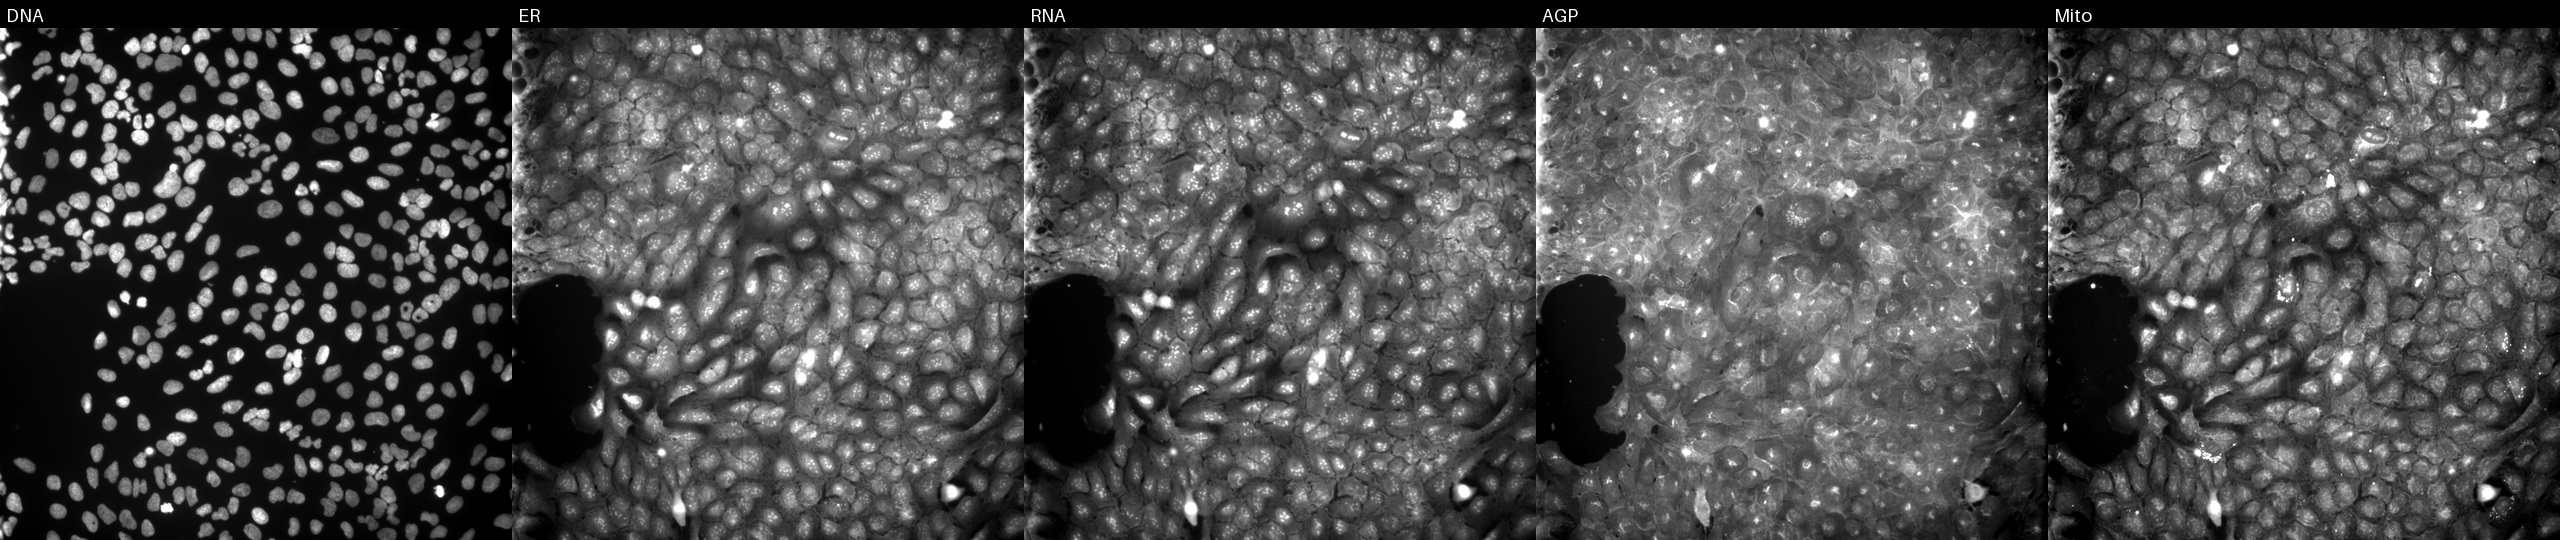
Five-channel Cell Painting image of U2OS cells treated with a small-molecule compound (InChIKey USNMIXOMQNDITH-UHFFFAOYSA-N). From left to right: Hoechst 33342, concanavalin A, SYTO 14, phalloidin and WGA, MitoTracker. Source 9, plate GR00003381, well G20.